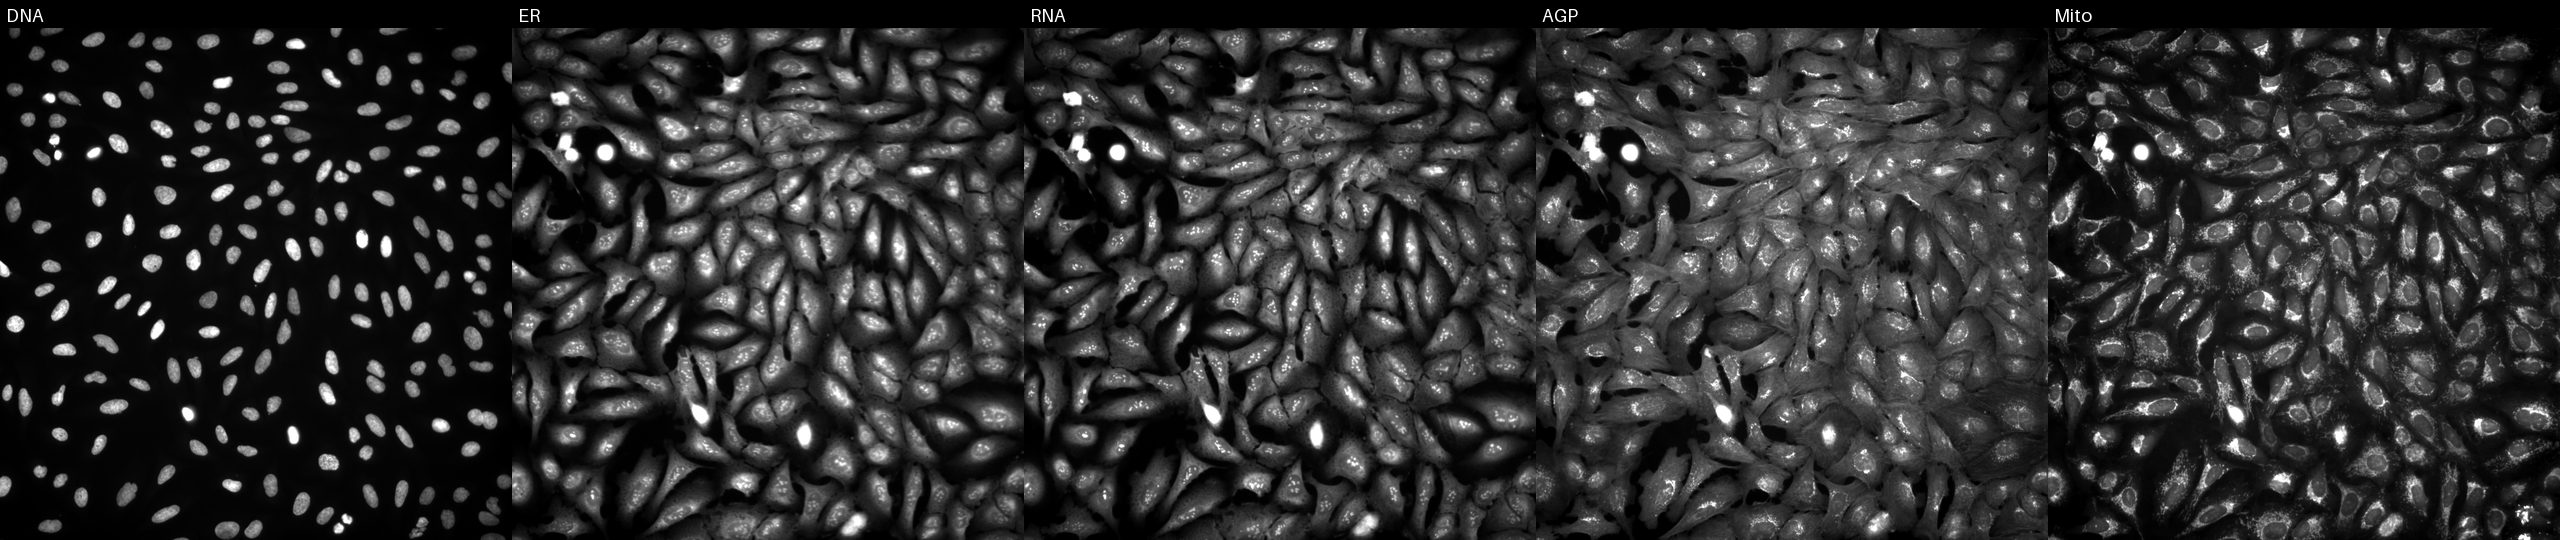
Five-channel Cell Painting image of U2OS cells expressing HcRed (ORF negative control) (JUMP id JCP2022_915129). Panels show, left to right, Hoechst 33342, concanavalin A, SYTO 14, phalloidin and WGA, MitoTracker.